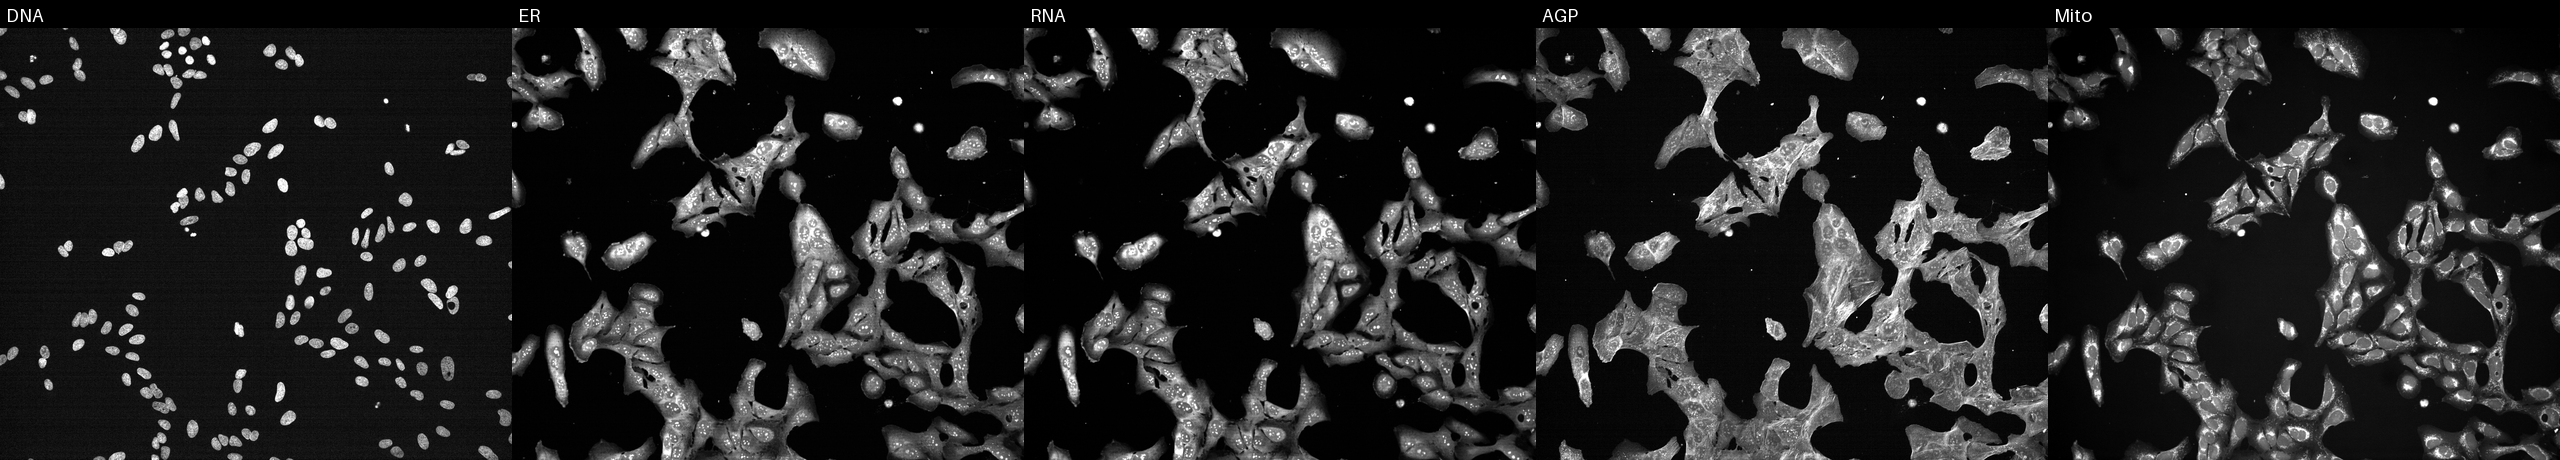
Five-channel Cell Painting image of U2OS cells exposed to a small-molecule compound (InChIKey WYWHKKSPHMUBEB-UHFFFAOYSA-N). From left to right: Hoechst 33342, concanavalin A, SYTO 14, phalloidin and WGA, MitoTracker. Source 7, plate CP3-SC1-25, well H15.